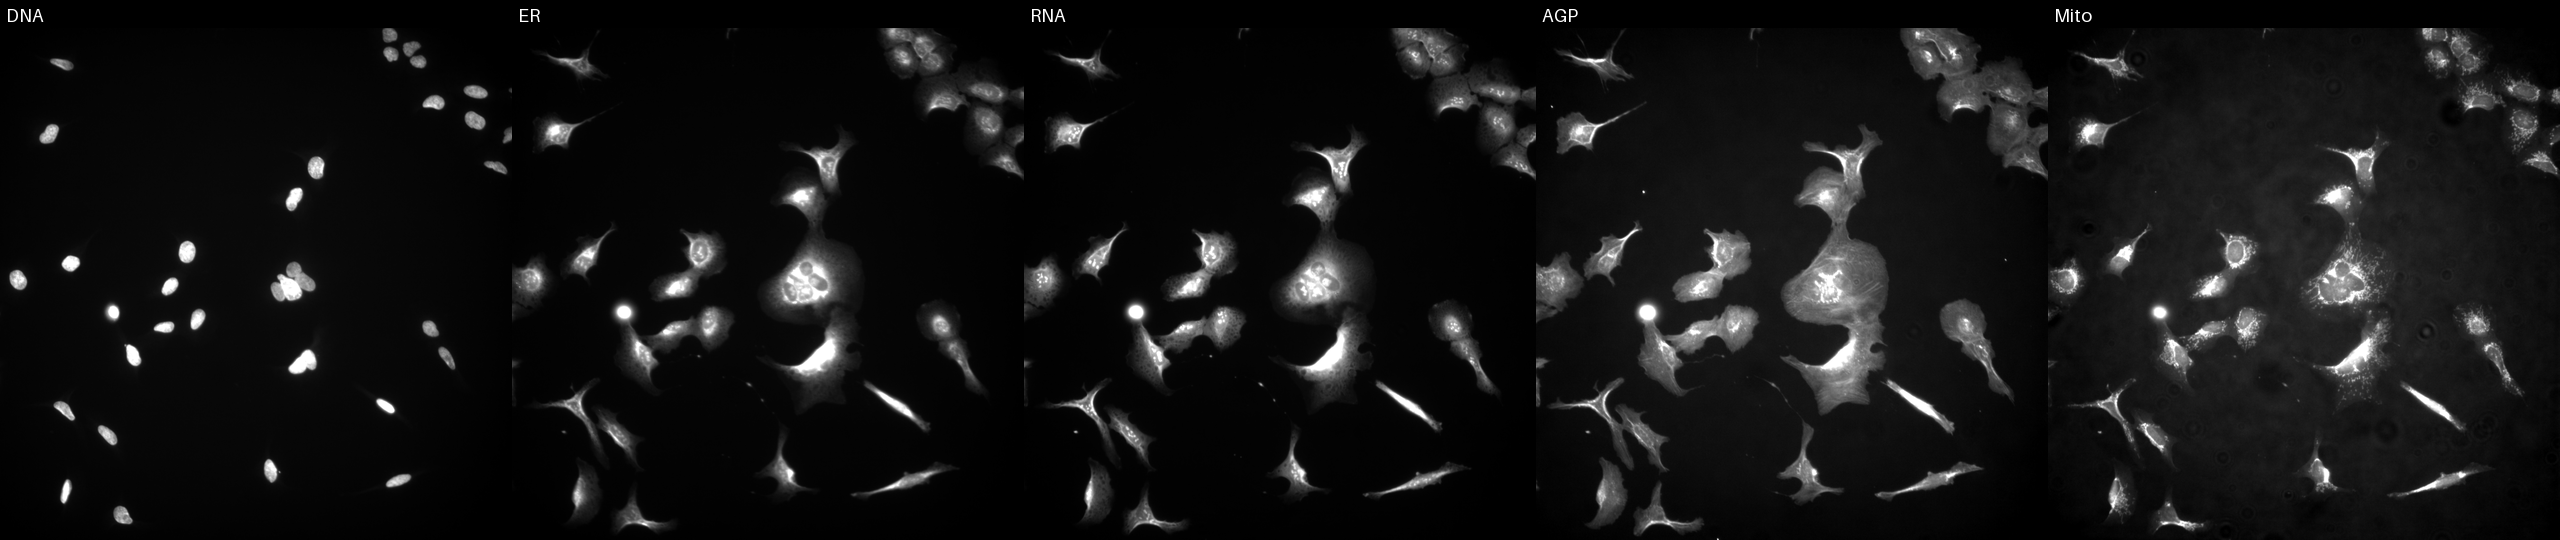
Five-channel Cell Painting image of U2OS cells overexpressing SERPINB11 via ORF transduction. Channels (left→right): DNA (nuclei); ER (endoplasmic reticulum); RNA (nucleoli and cytoplasmic RNA); AGP (actin cytoskeleton, Golgi, and plasma membrane); Mito (mitochondria). Source 4, plate BR00123509, well O14.